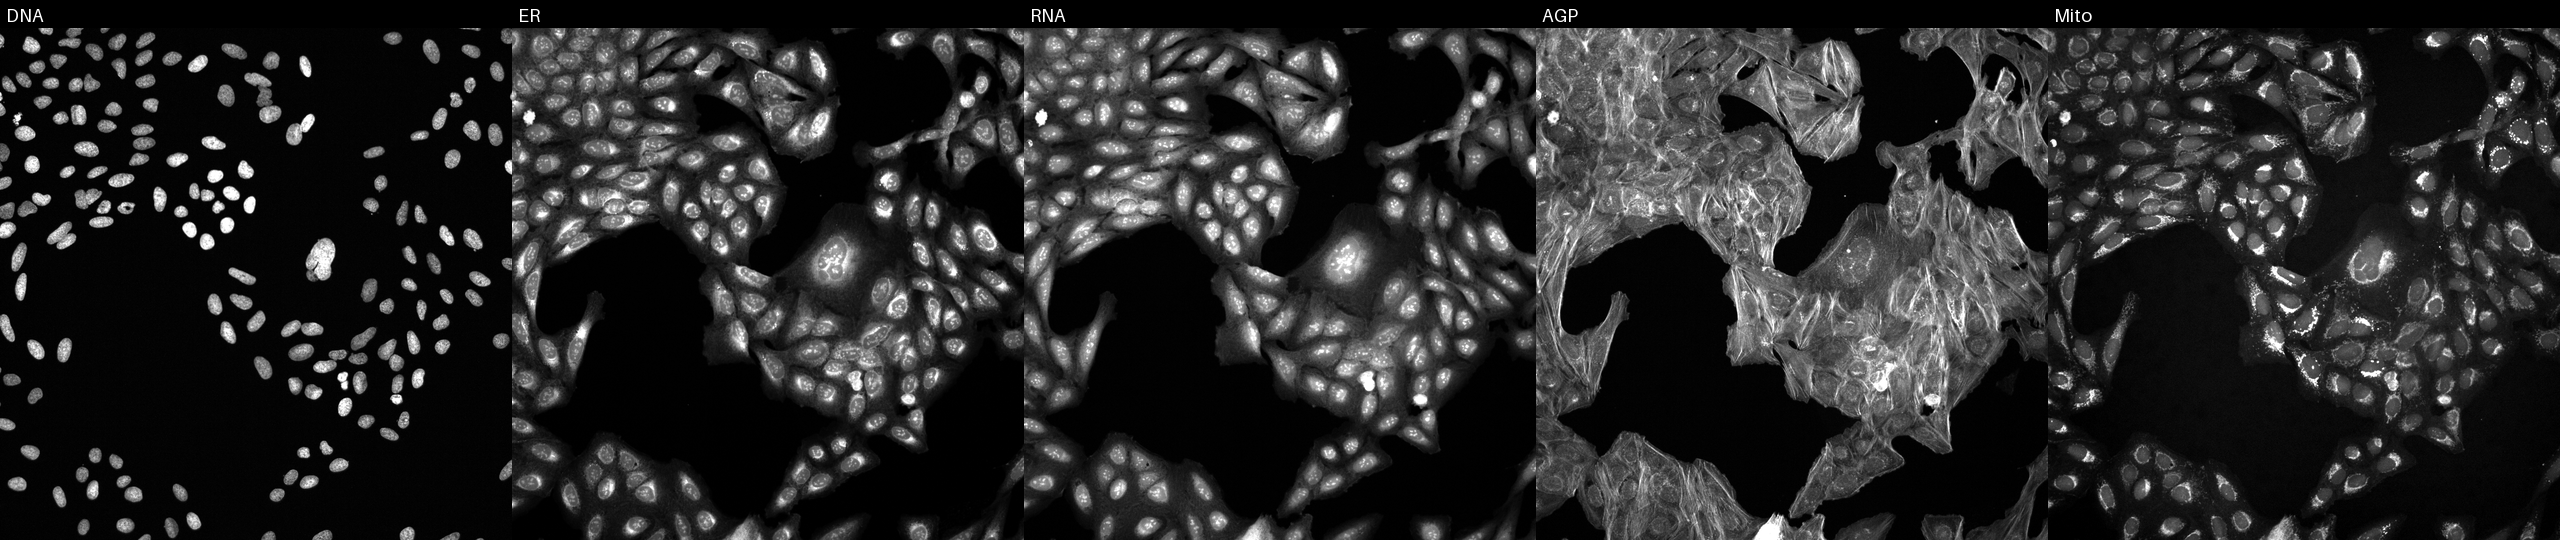
U2OS cells, Cell Painting assay, perturbed with a small-molecule compound (InChIKey UQNAFPHGVPVTAL-UHFFFAOYSA-N). The five panels, left to right, show Hoechst 33342, concanavalin A, SYTO 14, phalloidin and WGA, MitoTracker. Each panel is percentile-stretched 16-bit fluorescence. Source 6, plate 110000293081, well N23.